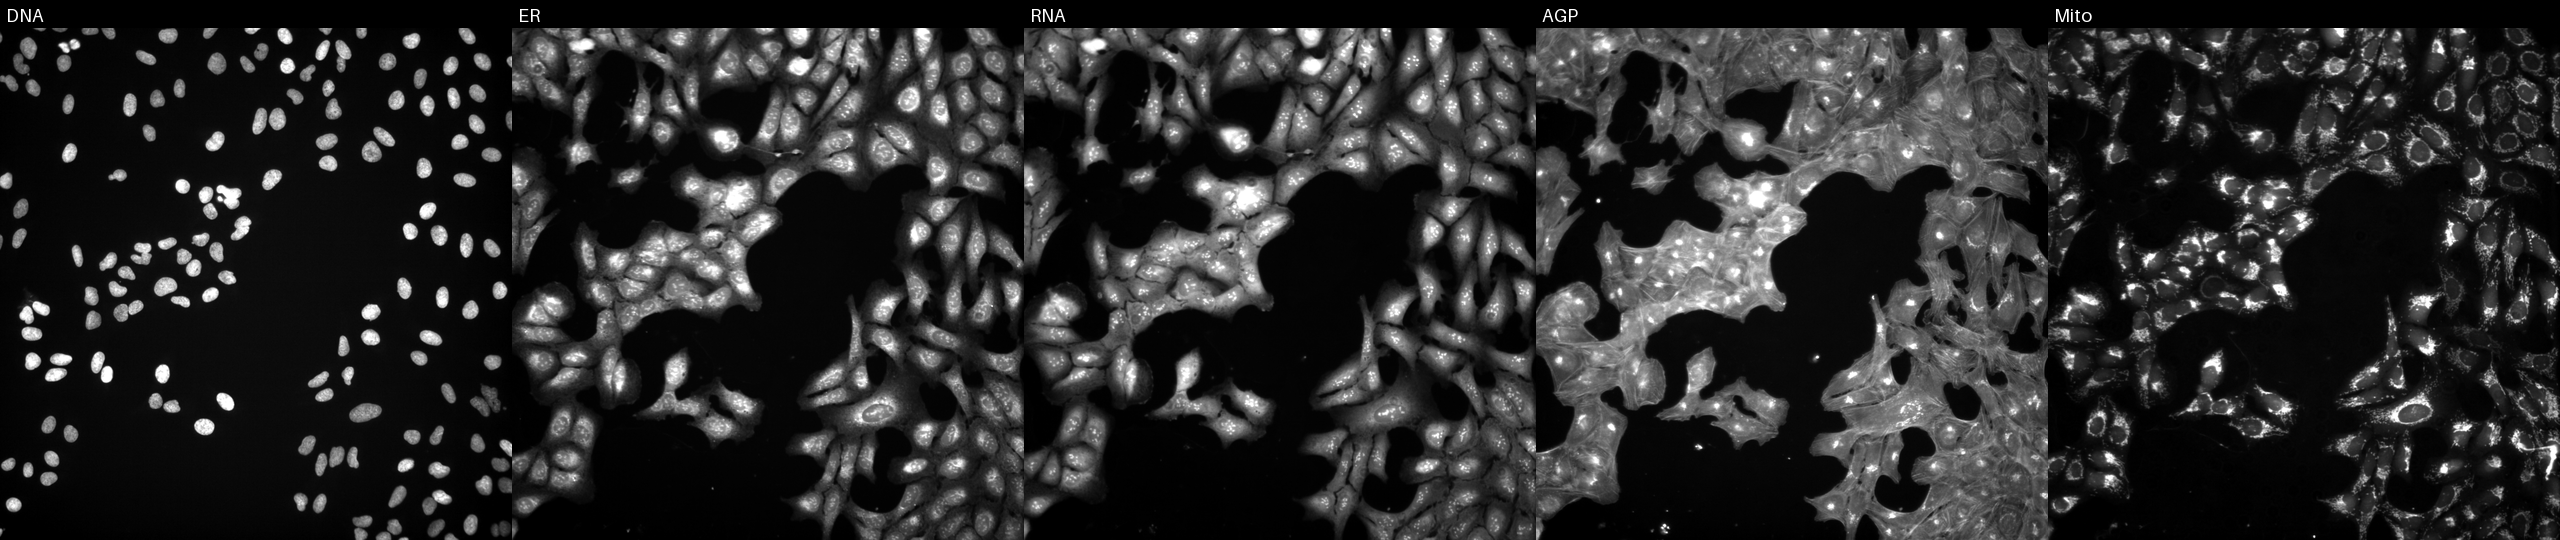
U2OS cells, Cell Painting assay, perturbed with a small-molecule compound (InChIKey ZZZRUAITSXLWBH-UHFFFAOYSA-N). From left to right: DNA, ER, RNA, AGP, and Mito. Each panel is percentile-stretched 16-bit fluorescence. Source 3, plate JCPQC051, well L07.